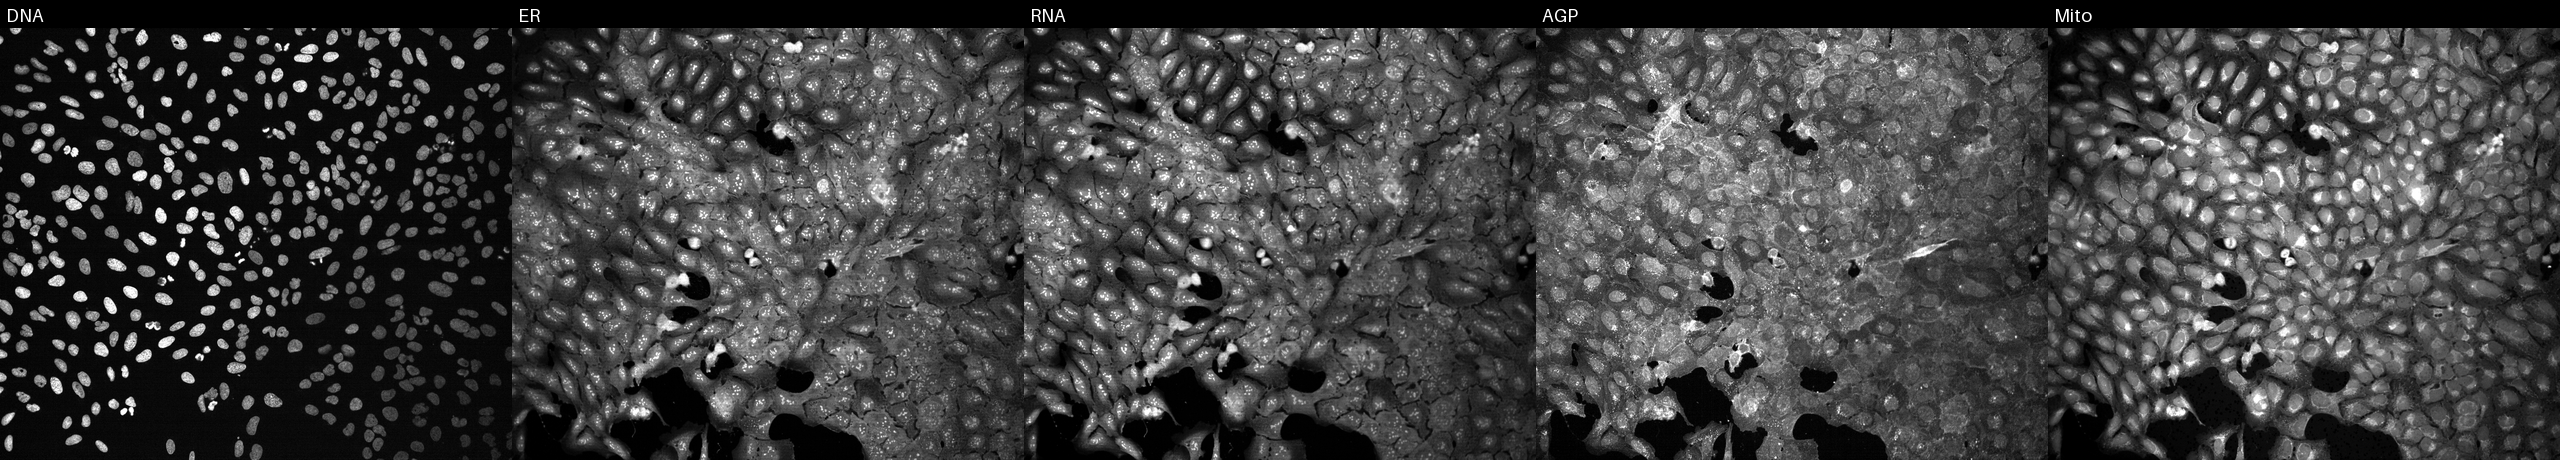
U2OS cells, Cell Painting assay, CRISPR-edited to disrupt MYH8 (JUMP id JCP2022_804369). The five panels, left to right, show DNA (nuclei); ER (endoplasmic reticulum); RNA (nucleoli and cytoplasmic RNA); AGP (actin cytoskeleton, Golgi, and plasma membrane); Mito (mitochondria). Each panel is percentile-stretched 16-bit fluorescence.